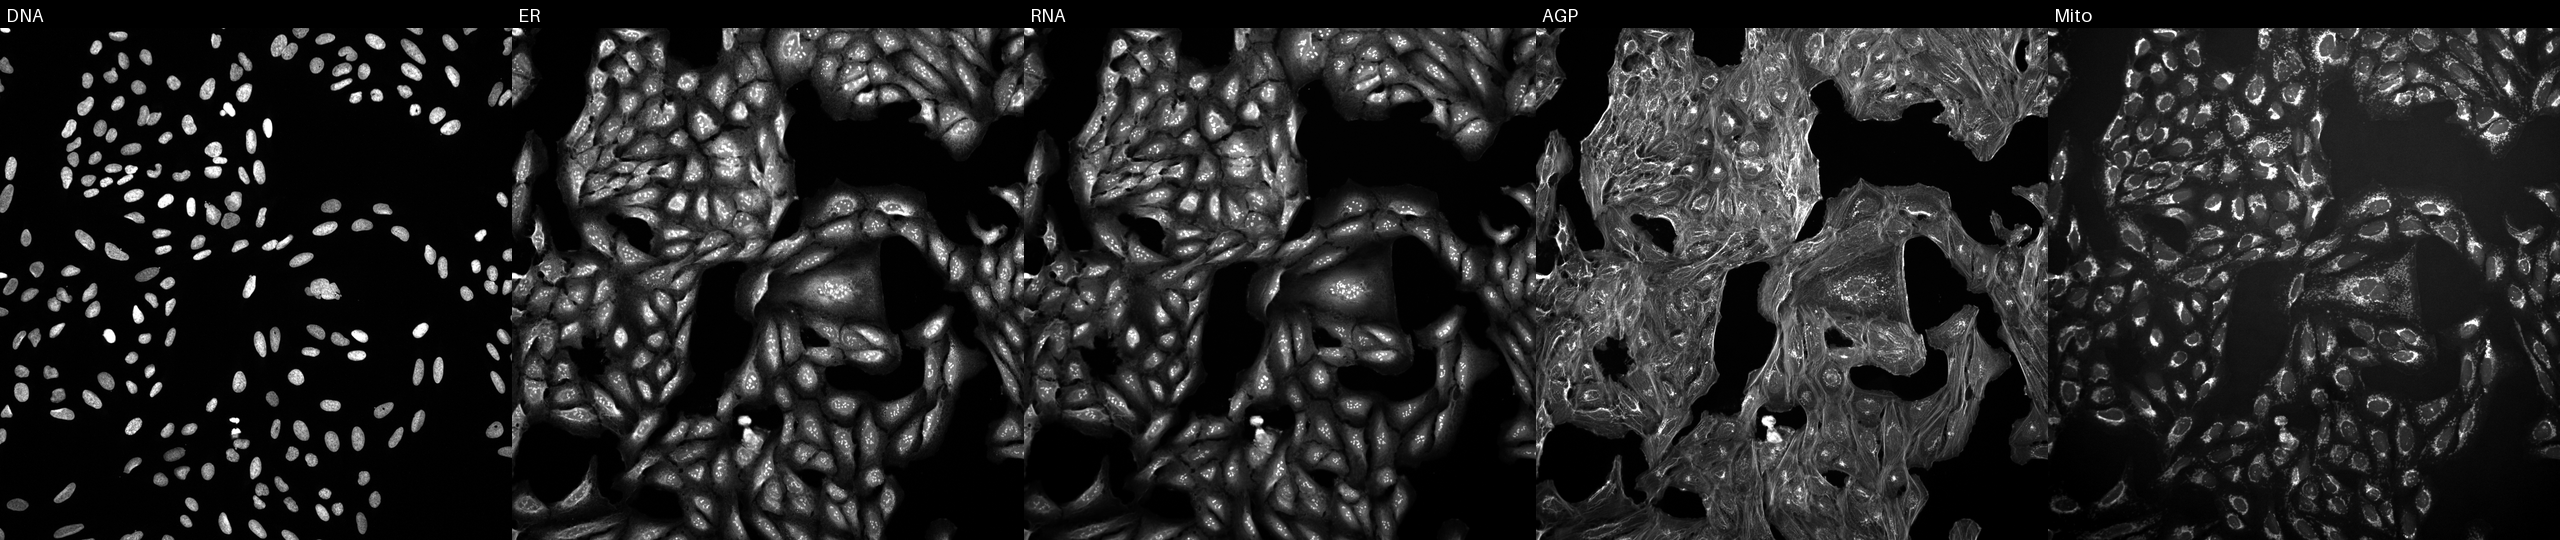
Channels (left→right): Hoechst 33342, concanavalin A, SYTO 14, phalloidin and WGA, MitoTracker. U2OS osteosarcoma cells treated with a small-molecule compound (InChIKey UIEATEWHFDRYRU-UHFFFAOYSA-N). Cell Painting assay, JUMP-CP dataset.